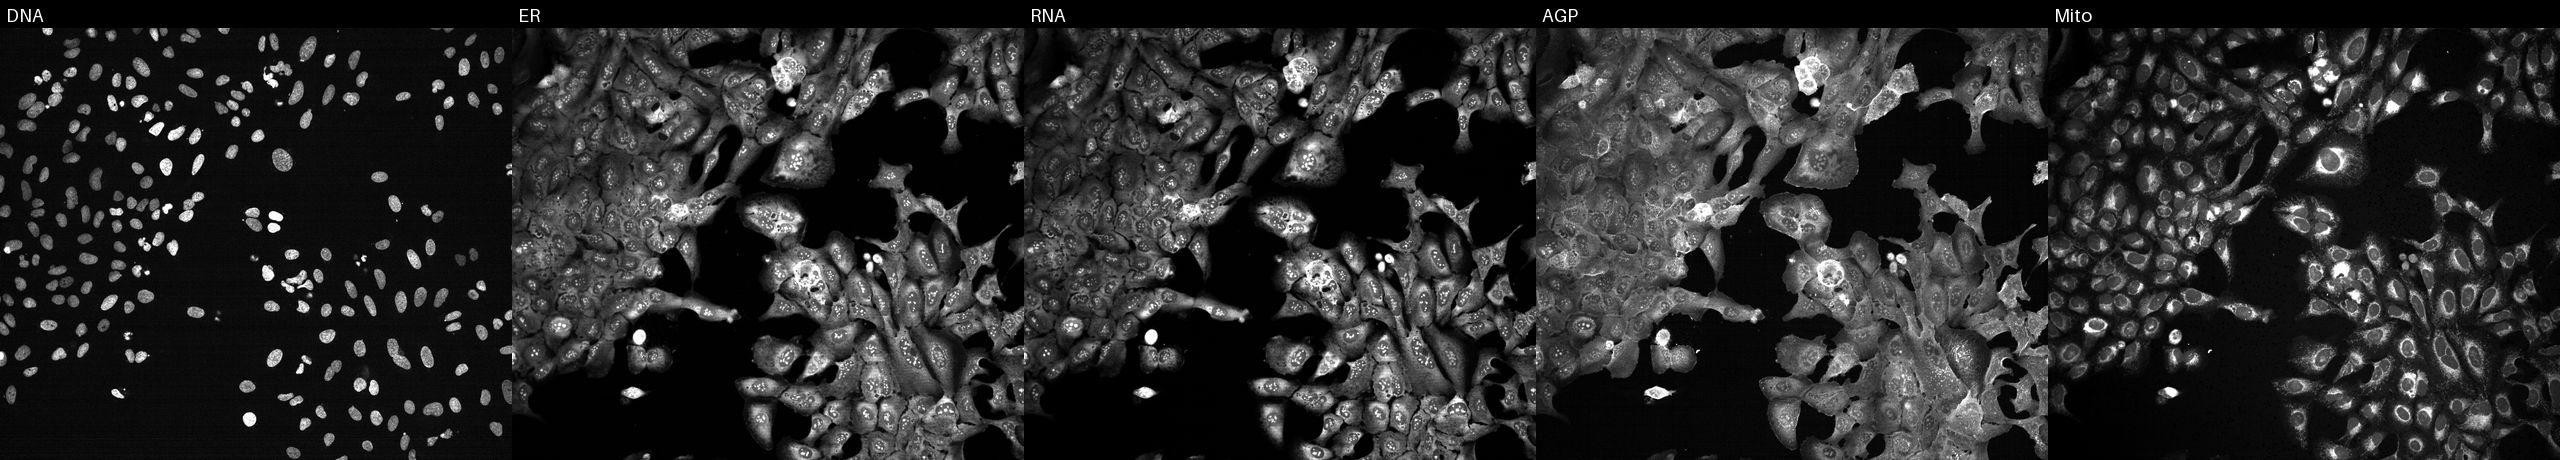
This image strip shows the five Cell Painting channels for a single field of U2OS cells following CRISPR knockout of GGCX. From left to right: DNA (nuclei); ER (endoplasmic reticulum); RNA (nucleoli and cytoplasmic RNA); AGP (actin cytoskeleton, Golgi, and plasma membrane); Mito (mitochondria). Source 13, plate CP-CC9-R3-02, well D20.